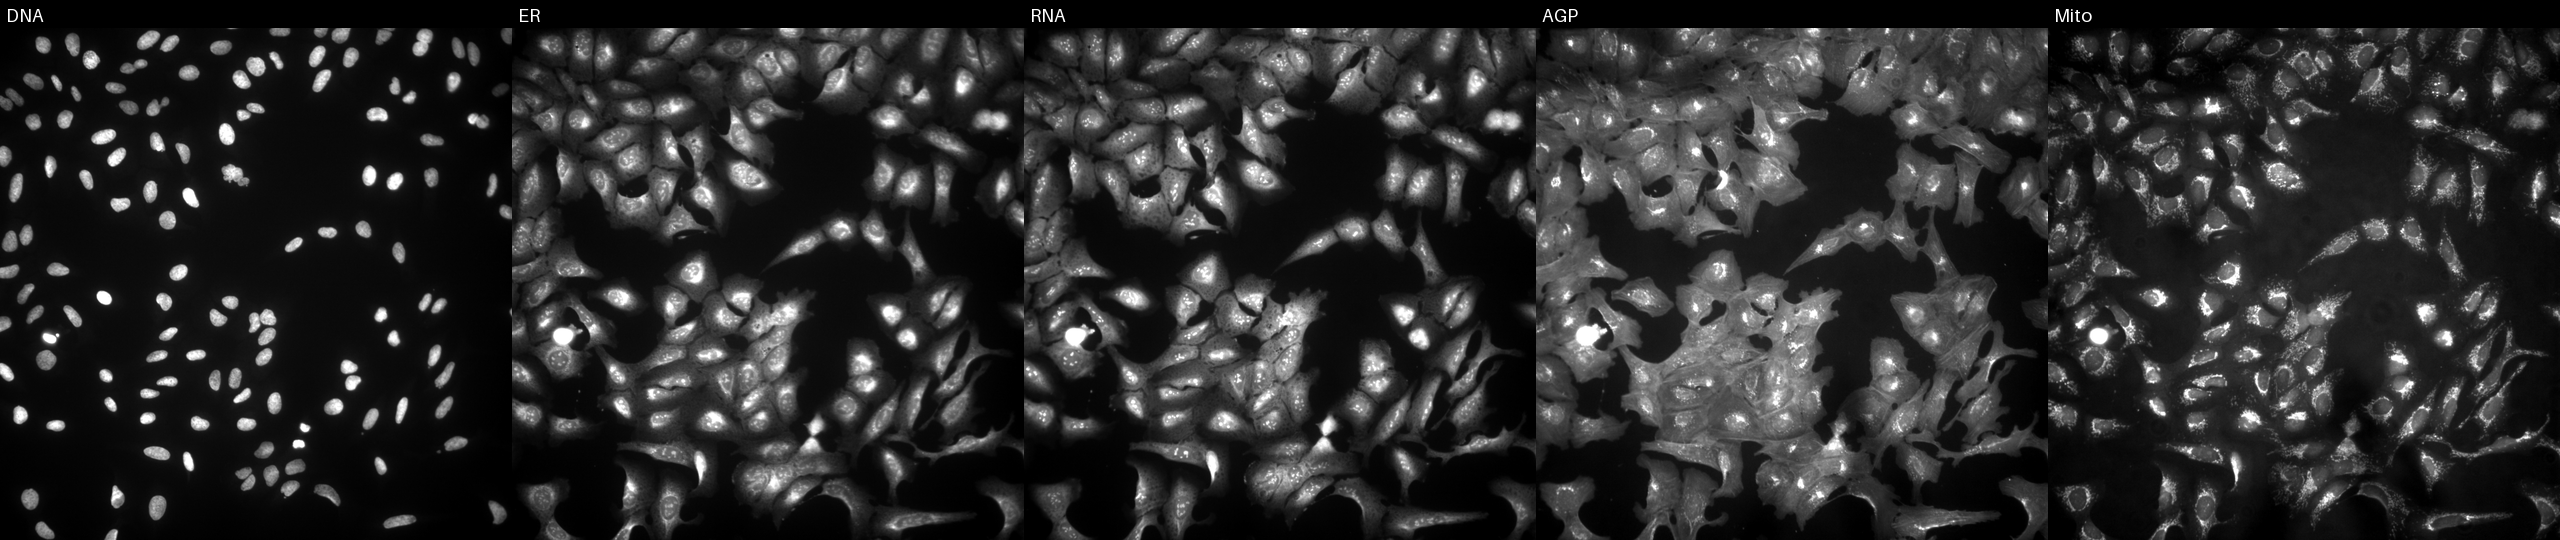
This image strip shows the five Cell Painting channels for a single field of U2OS cells with GFRA1 overexpressed (ORF) (JUMP id JCP2022_905864). Channels (left→right): DNA, ER, RNA, AGP, and Mito. Source 4, plate BR00123506, well K23.